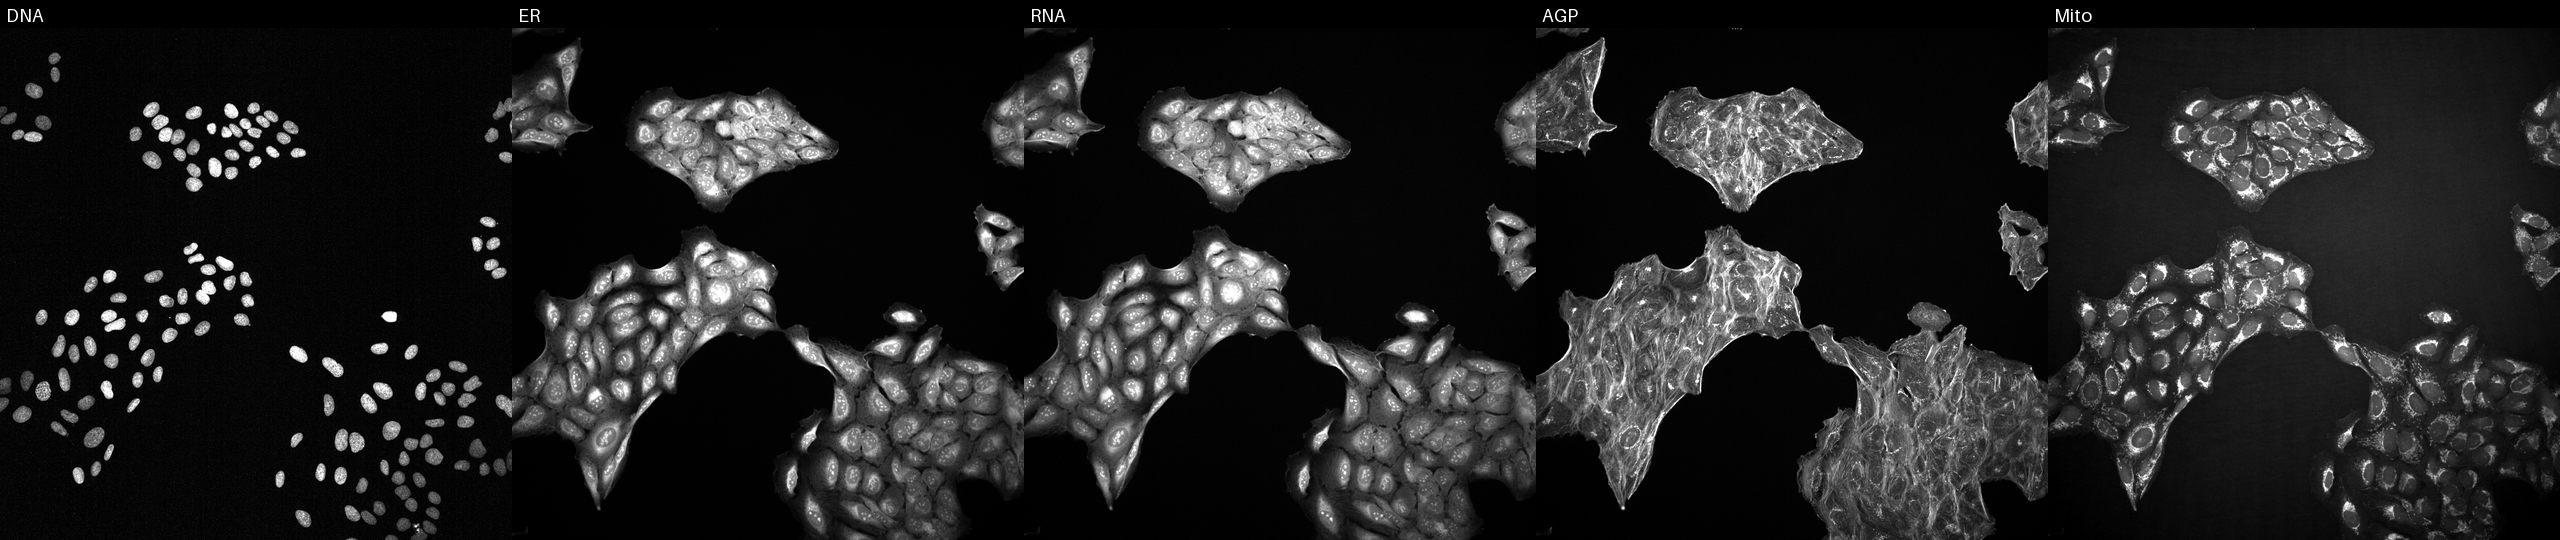
From left to right: DNA, ER, RNA, AGP, and Mito. U2OS osteosarcoma cells perturbed with a small-molecule compound (JUMP id JCP2022_035296). Cell Painting assay, JUMP-CP dataset.